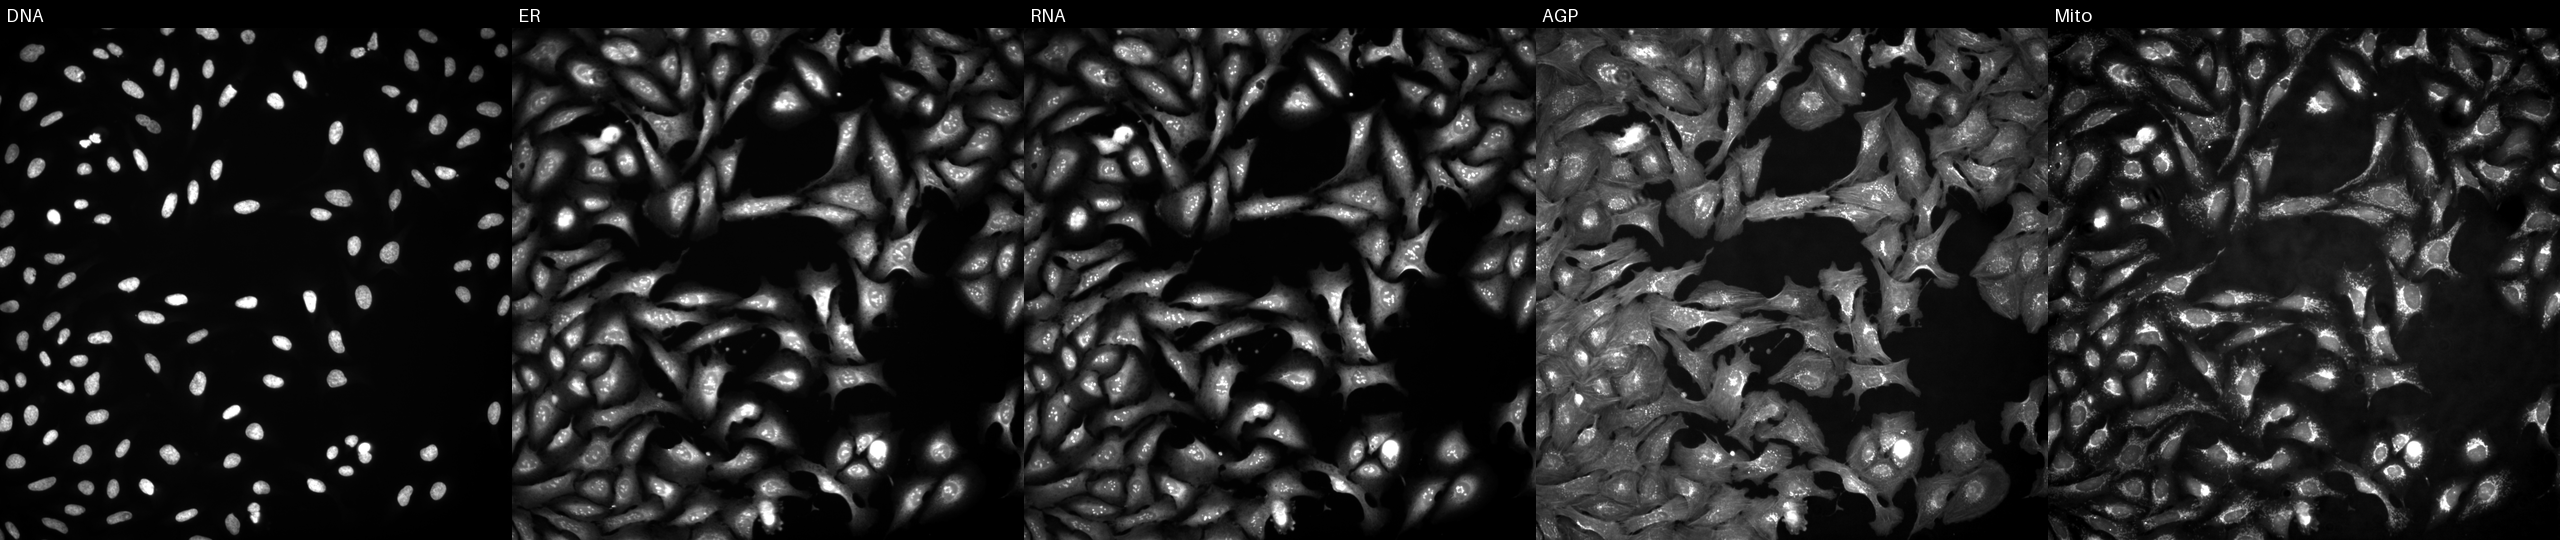
This image strip shows the five Cell Painting channels for a single field of U2OS cells overexpressing GUK1 via ORF transduction (JUMP id JCP2022_913691). Channels (left→right): DNA, ER, RNA, AGP, and Mito.